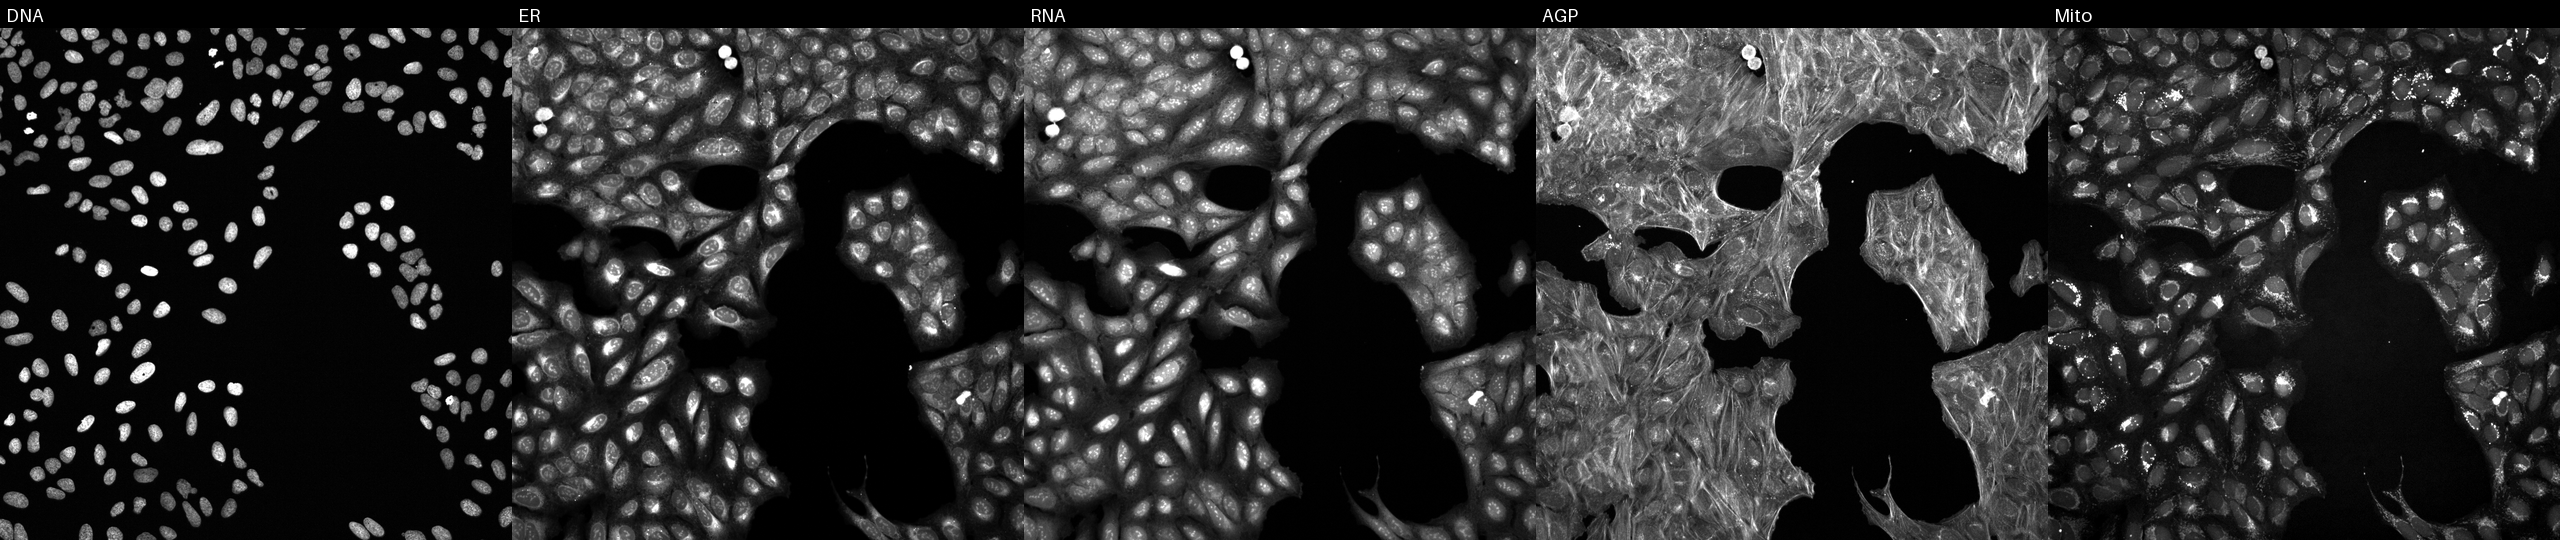
This image strip shows the five Cell Painting channels for a single field of U2OS cells exposed to a small-molecule compound (InChIKey GECKODIHURPRPH-UHFFFAOYSA-N). Panels show, left to right, DNA (nuclei); ER (endoplasmic reticulum); RNA (nucleoli and cytoplasmic RNA); AGP (actin cytoskeleton, Golgi, and plasma membrane); Mito (mitochondria). Source 6, plate 110000293082, well O04.